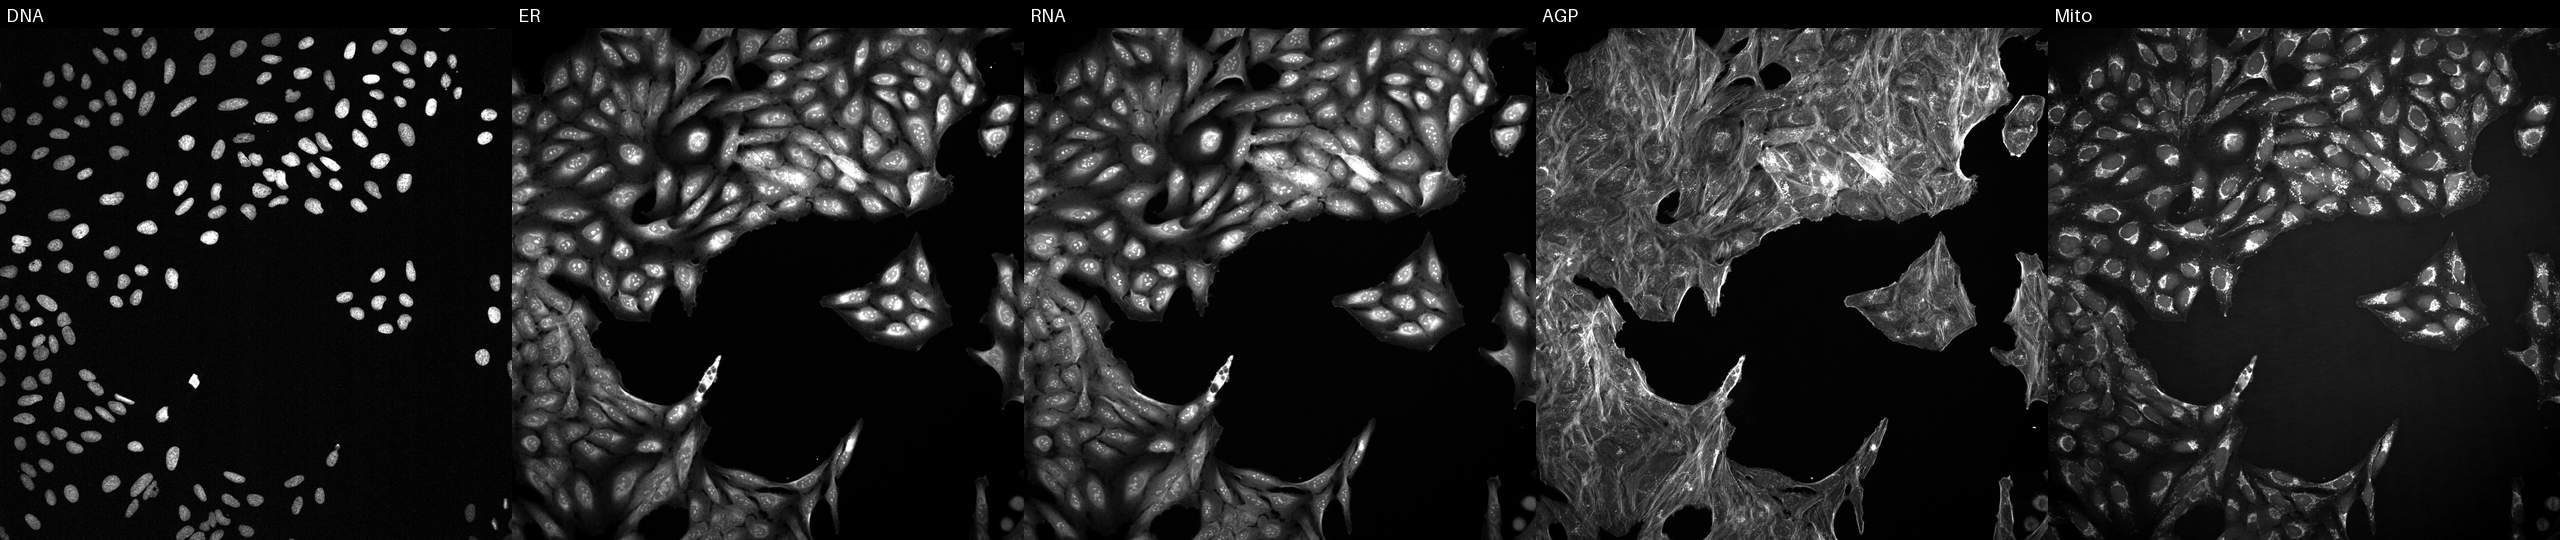
Five-channel Cell Painting image of U2OS cells perturbed with a small-molecule compound (InChIKey NITYDPDXAAFEIT-UHFFFAOYSA-N) [SMILES: CNC(=O)C(Cc1c[nH]c2ccccc12)NC(=O)C(CC(O)=NO)CC(C)C] (JUMP id JCP2022_059269). The five panels, left to right, show DNA, ER, RNA, AGP, and Mito. Source 2, plate 1053600674, well M17.